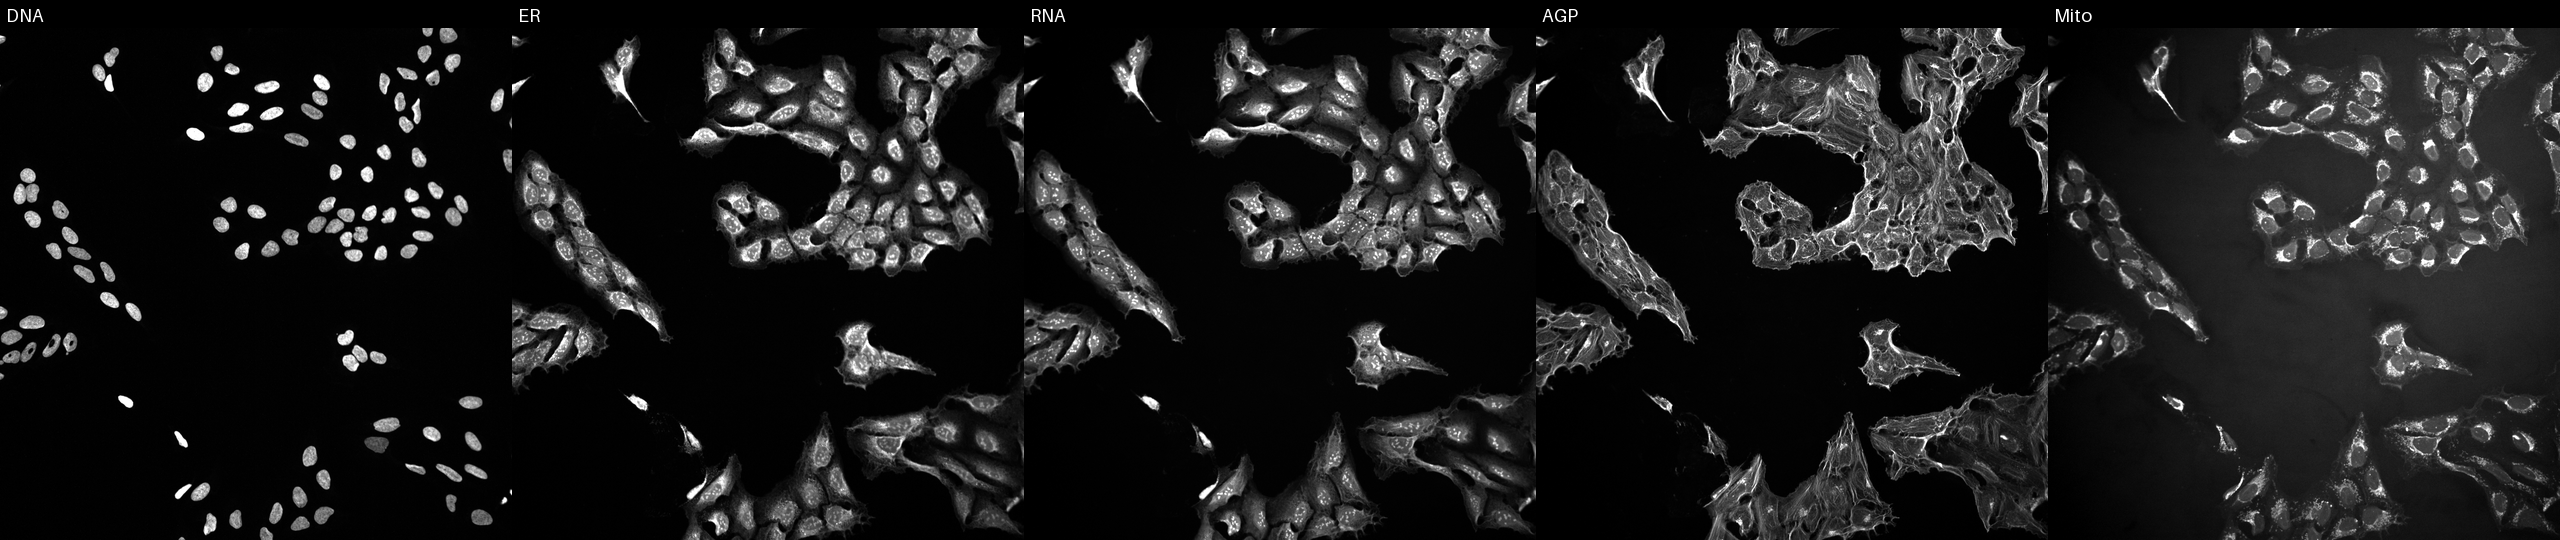
U2OS cells, Cell Painting assay, perturbed with a small-molecule compound (InChIKey NLSSUSRERAMBTA-UHFFFAOYSA-N) [SMILES: O=C(Nc1ccc(N2CCC(C(=O)N3CCOCC3)CC2)cc1)c1cnc(Oc2ccccc2)nc1]. From left to right: DNA (nuclei); ER (endoplasmic reticulum); RNA (nucleoli and cytoplasmic RNA); AGP (actin cytoskeleton, Golgi, and plasma membrane); Mito (mitochondria). Each panel is percentile-stretched 16-bit fluorescence.